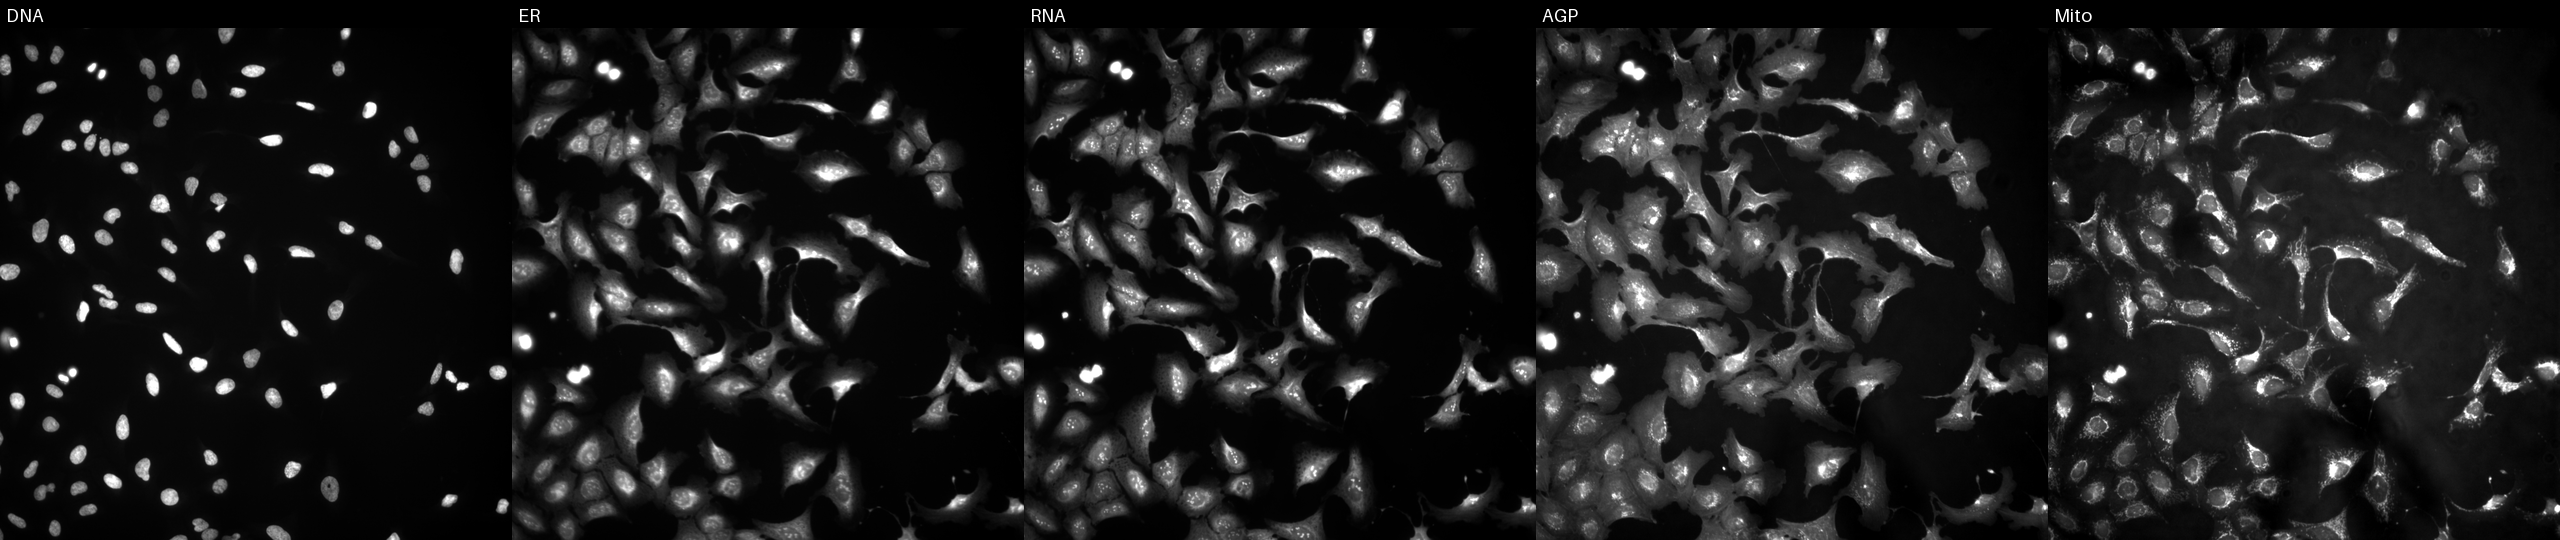
High-content fluorescence microscopy (Cell Painting). Cell line: U2OS. Perturbation: with PIK3CG overexpressed (ORF). From left to right: DNA, ER, RNA, AGP, and Mito.